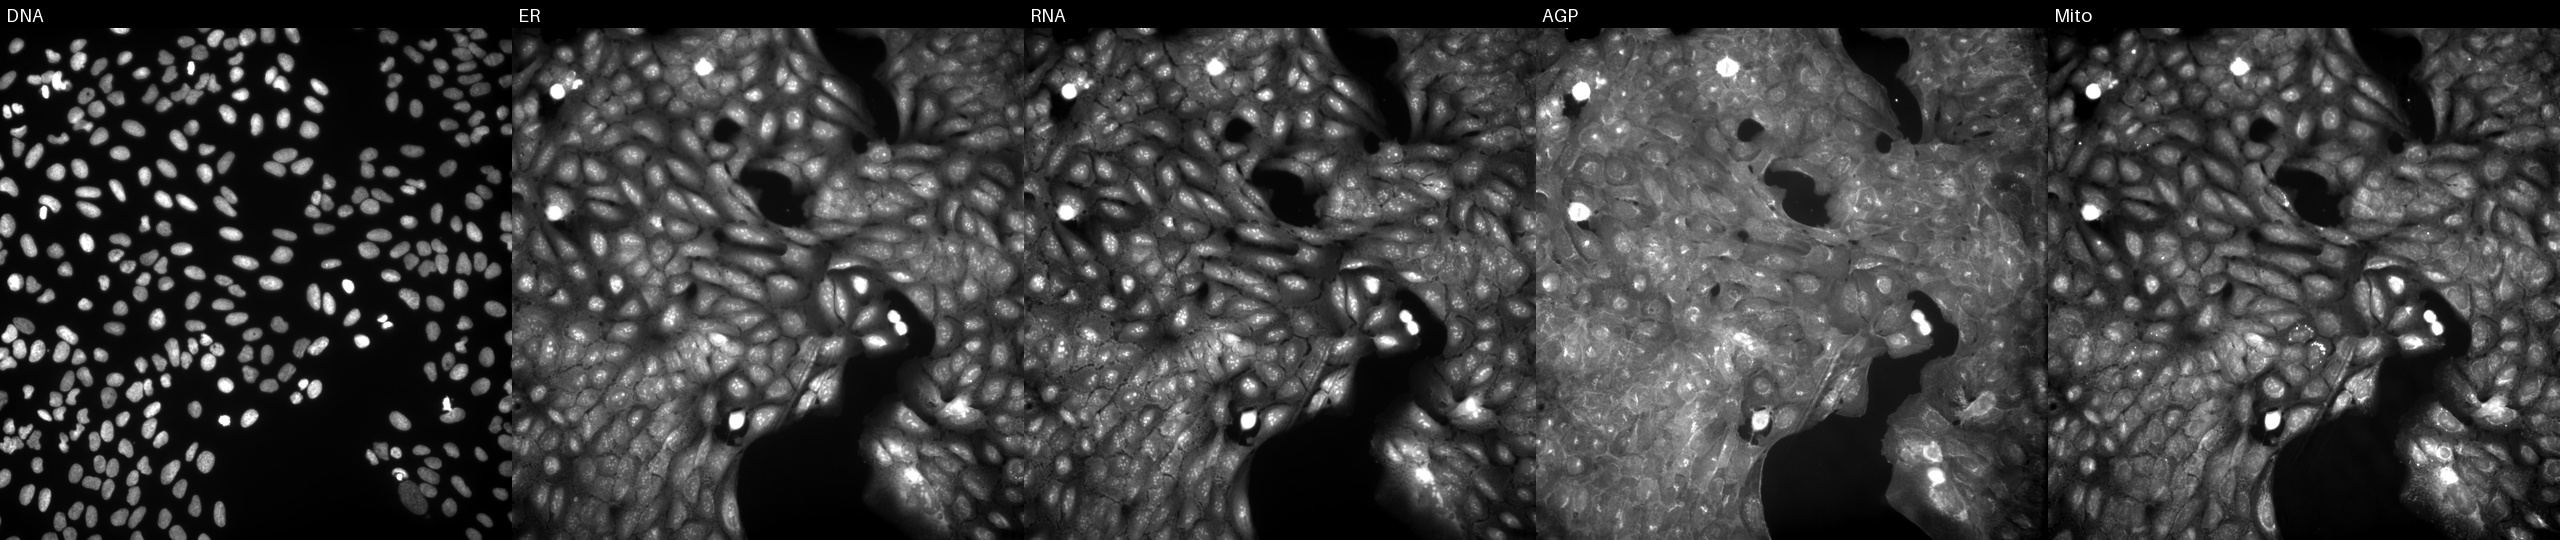
JUMP Cell Painting — COMPOUND plate. U2OS cells perturbed with a small-molecule compound (InChIKey ODUKCRLAKCQBCJ-UHFFFAOYSA-N) [SMILES: COc1ccc(NC(=O)Cc2sc(=O)[nH]c2O)cc1]. The five panels, left to right, show DNA (nuclei); ER (endoplasmic reticulum); RNA (nucleoli and cytoplasmic RNA); AGP (actin cytoskeleton, Golgi, and plasma membrane); Mito (mitochondria). Source 9, plate GR00003381, well S33.